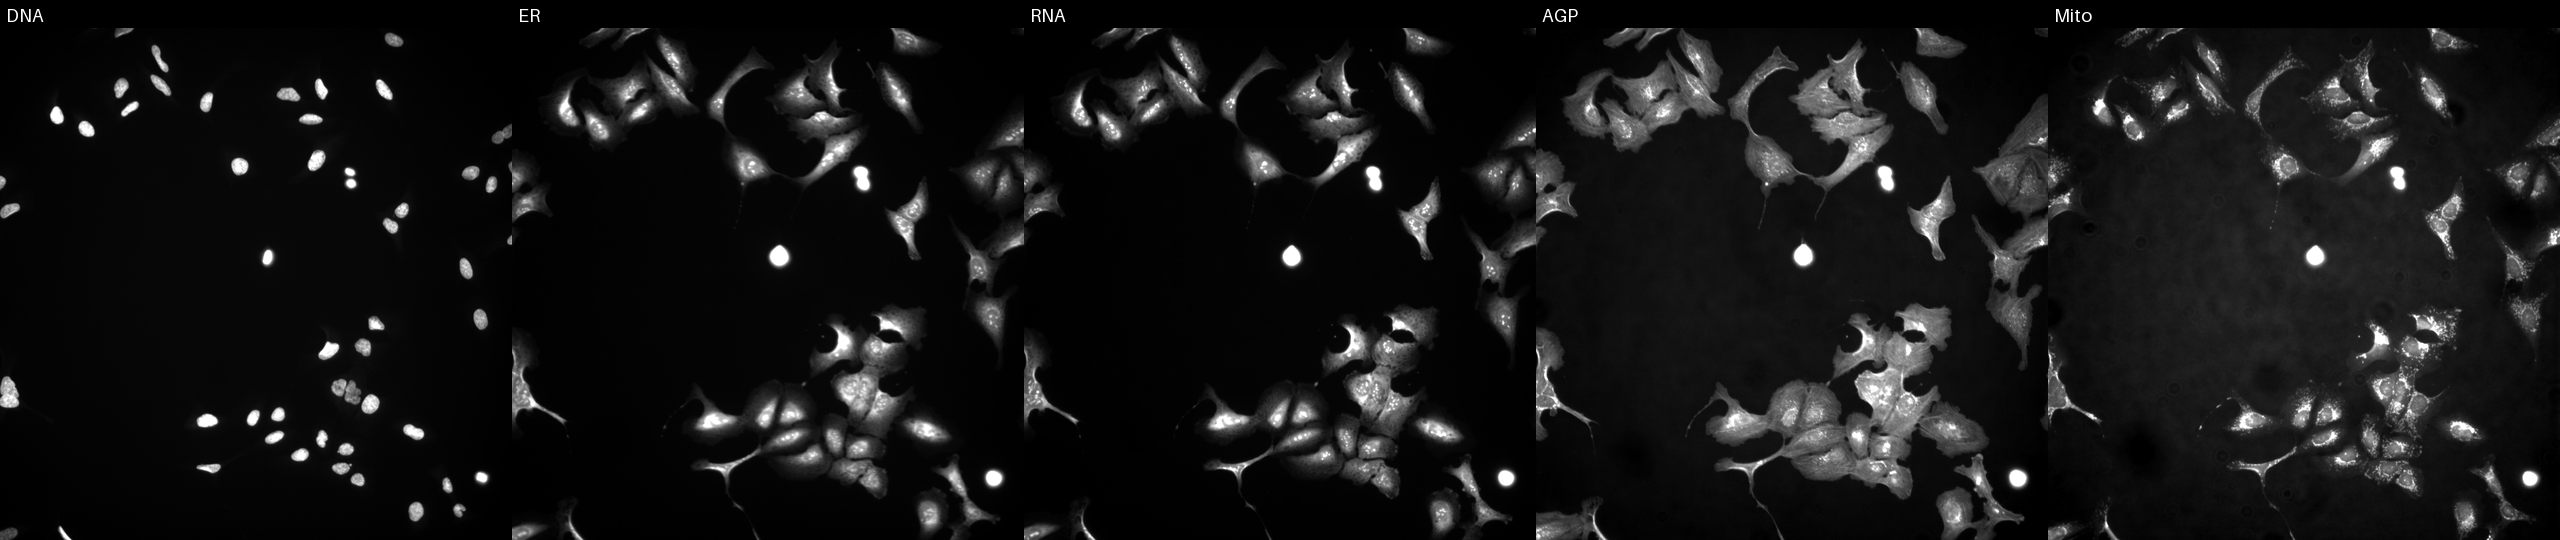
This image strip shows the five Cell Painting channels for a single field of U2OS cells transduced with an ORF construct for C3orf35. Panels show, left to right, DNA (nuclei); ER (endoplasmic reticulum); RNA (nucleoli and cytoplasmic RNA); AGP (actin cytoskeleton, Golgi, and plasma membrane); Mito (mitochondria). Source 4, plate BR00124784, well N07.